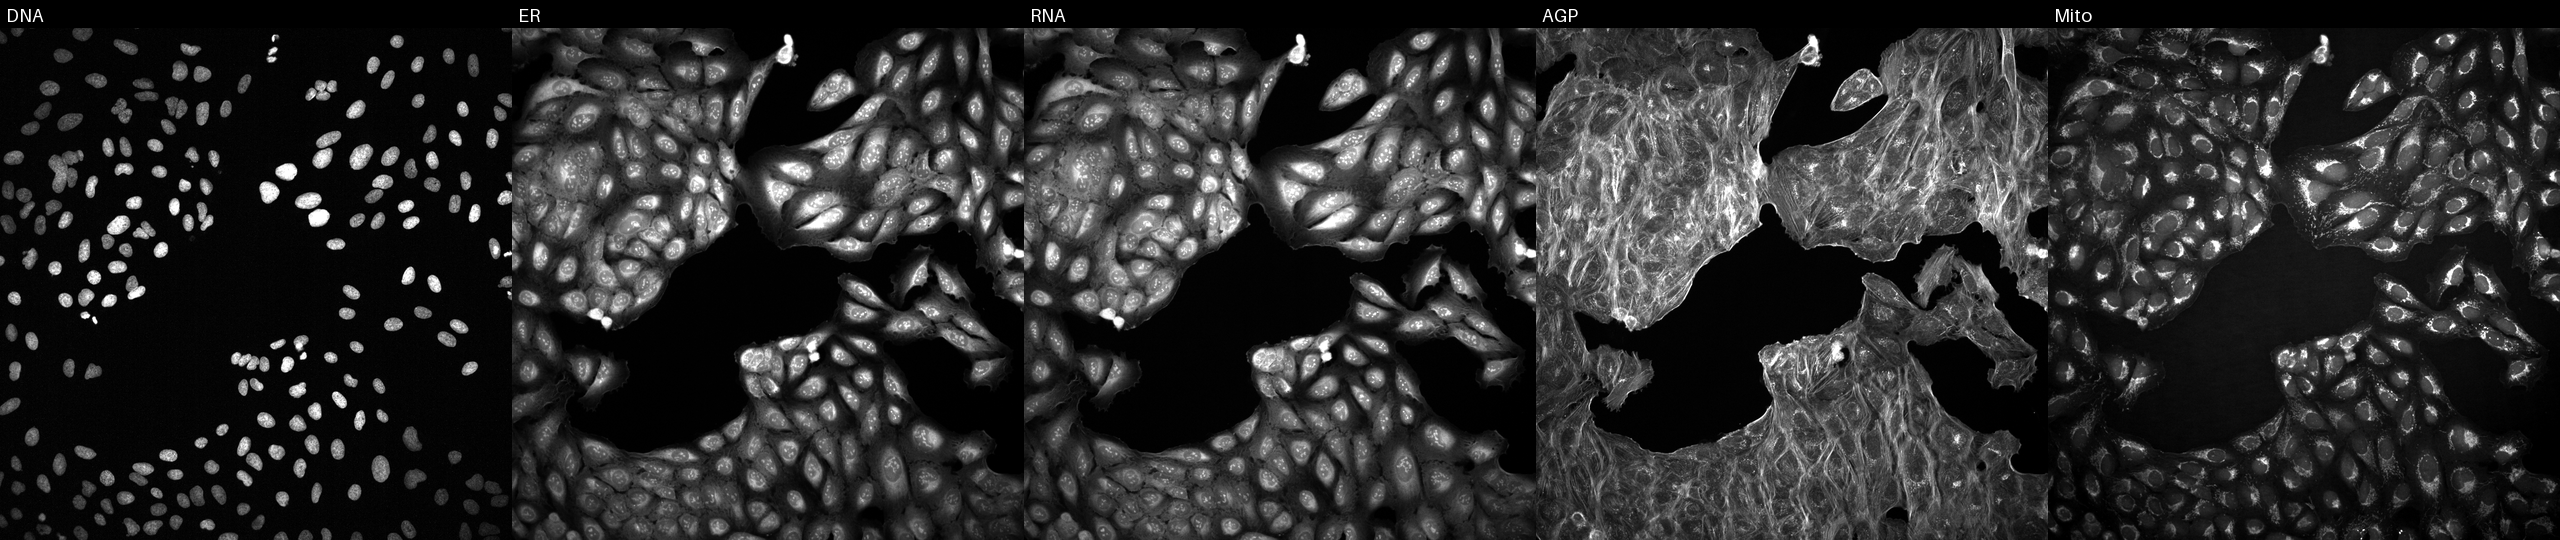
U2OS cells, Cell Painting assay, with an unidentified perturbation (not annotated in JUMP metadata). Channels (left→right): Hoechst 33342, concanavalin A, SYTO 14, phalloidin and WGA, MitoTracker. Each panel is percentile-stretched 16-bit fluorescence. Source 2, plate 1053601756, well L07.